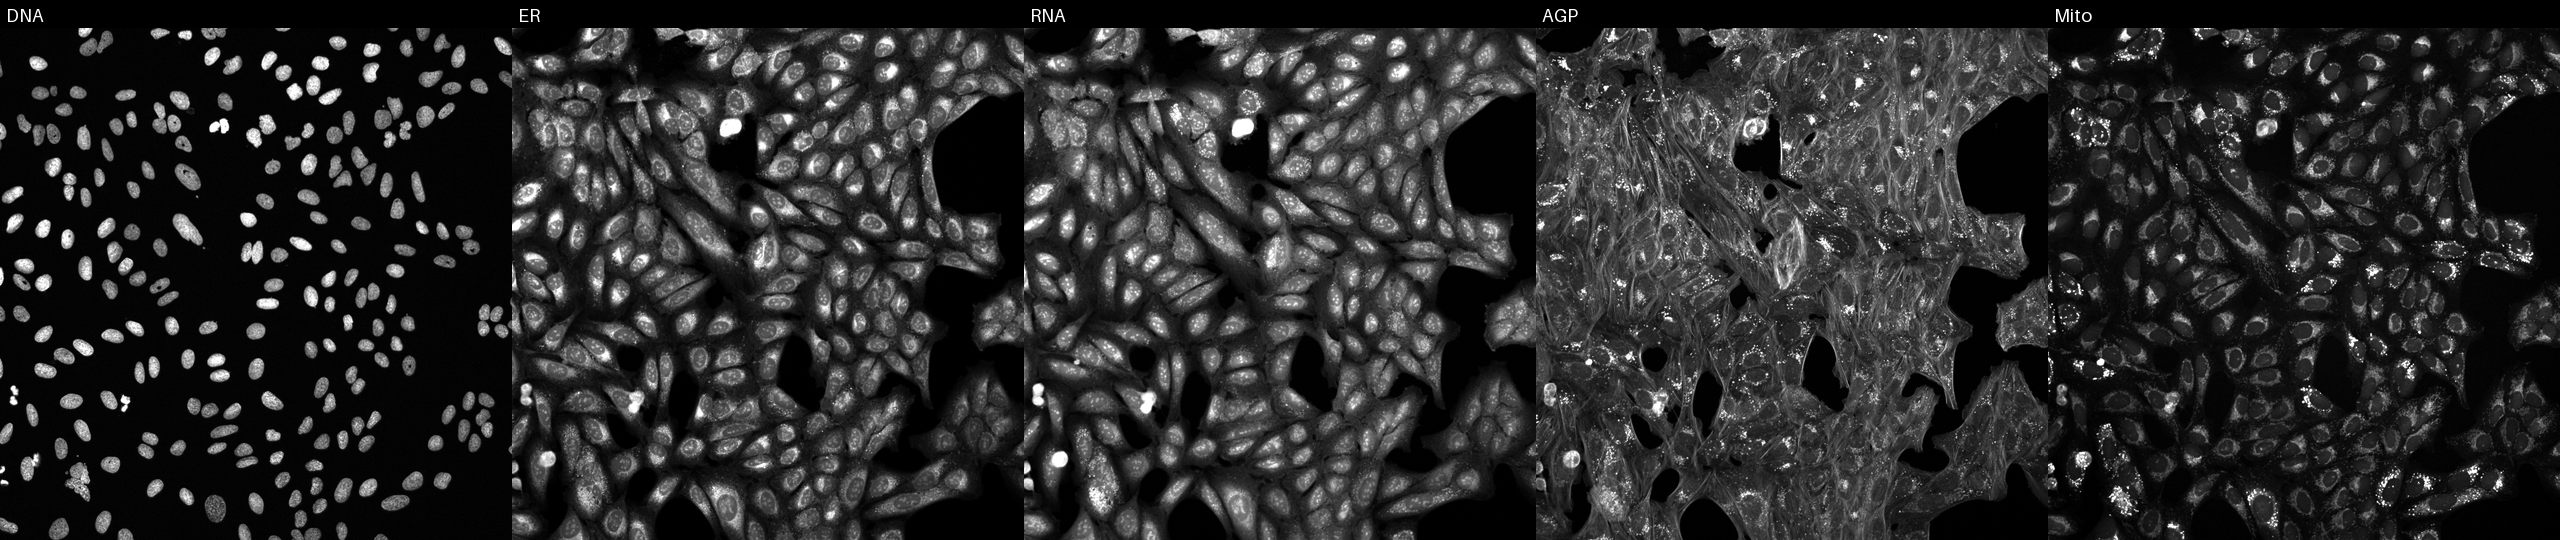
U2OS cells, Cell Painting assay, treated with a small-molecule compound (JUMP id JCP2022_014367). Channels (left→right): DNA (nuclei); ER (endoplasmic reticulum); RNA (nucleoli and cytoplasmic RNA); AGP (actin cytoskeleton, Golgi, and plasma membrane); Mito (mitochondria). Each panel is percentile-stretched 16-bit fluorescence.